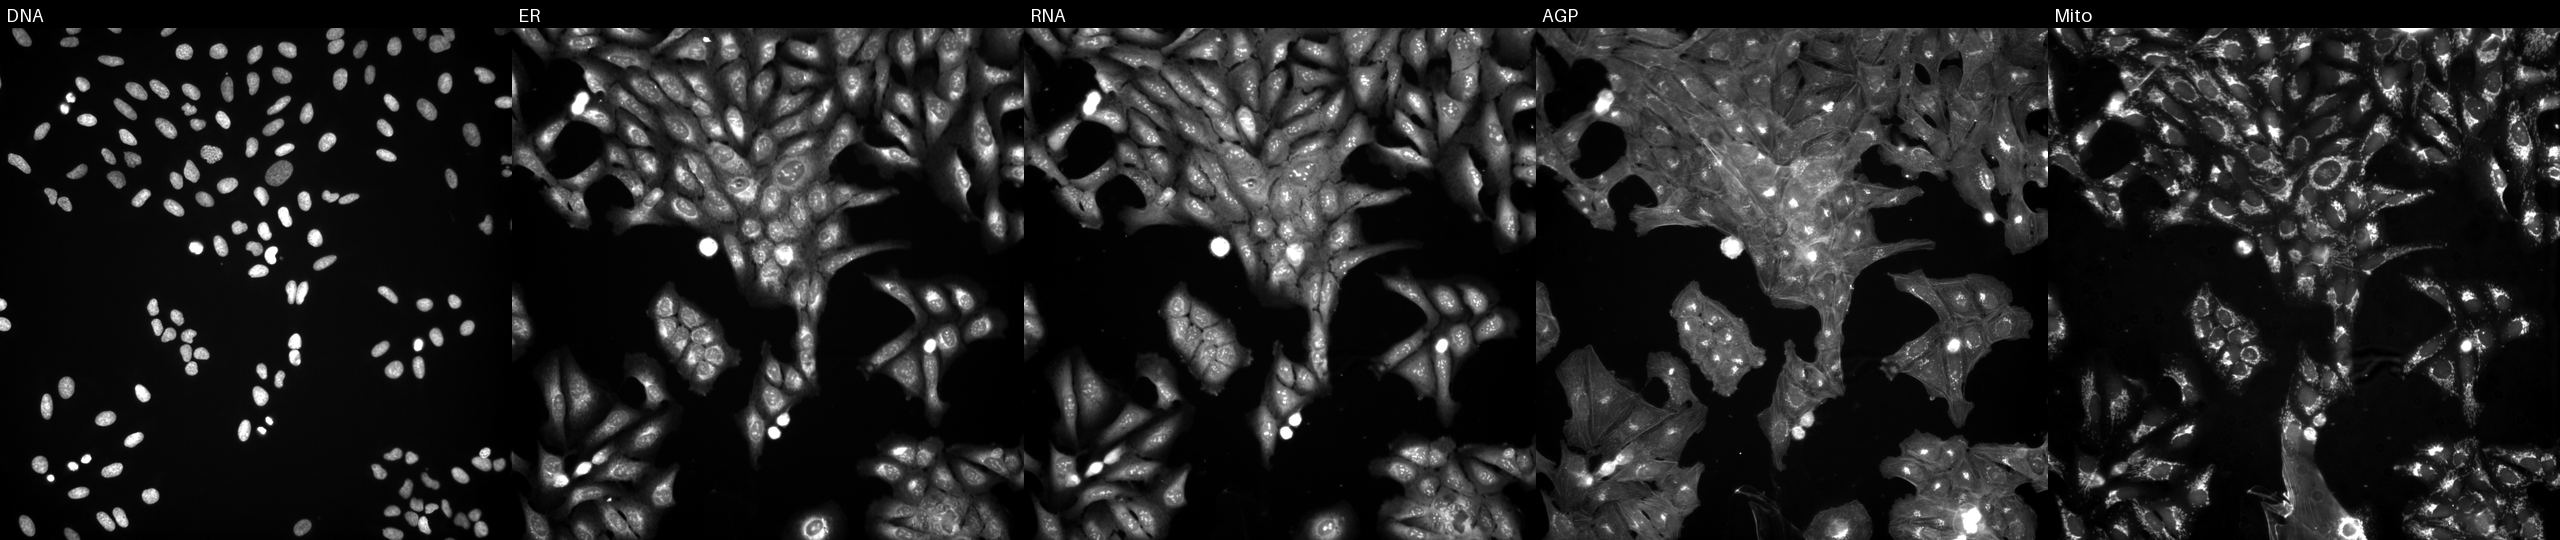
Channels (left→right): DNA (nuclei); ER (endoplasmic reticulum); RNA (nucleoli and cytoplasmic RNA); AGP (actin cytoskeleton, Golgi, and plasma membrane); Mito (mitochondria). U2OS osteosarcoma cells perturbed with a small-molecule compound (InChIKey BCKFXCUZPODDKB-UHFFFAOYSA-N) [SMILES: Oc1cc(Nc2ccc(N3CCOCC3)cc2)c(O)n1-c1cccc(C(F)(F)F)c1]. Cell Painting assay, JUMP-CP dataset.